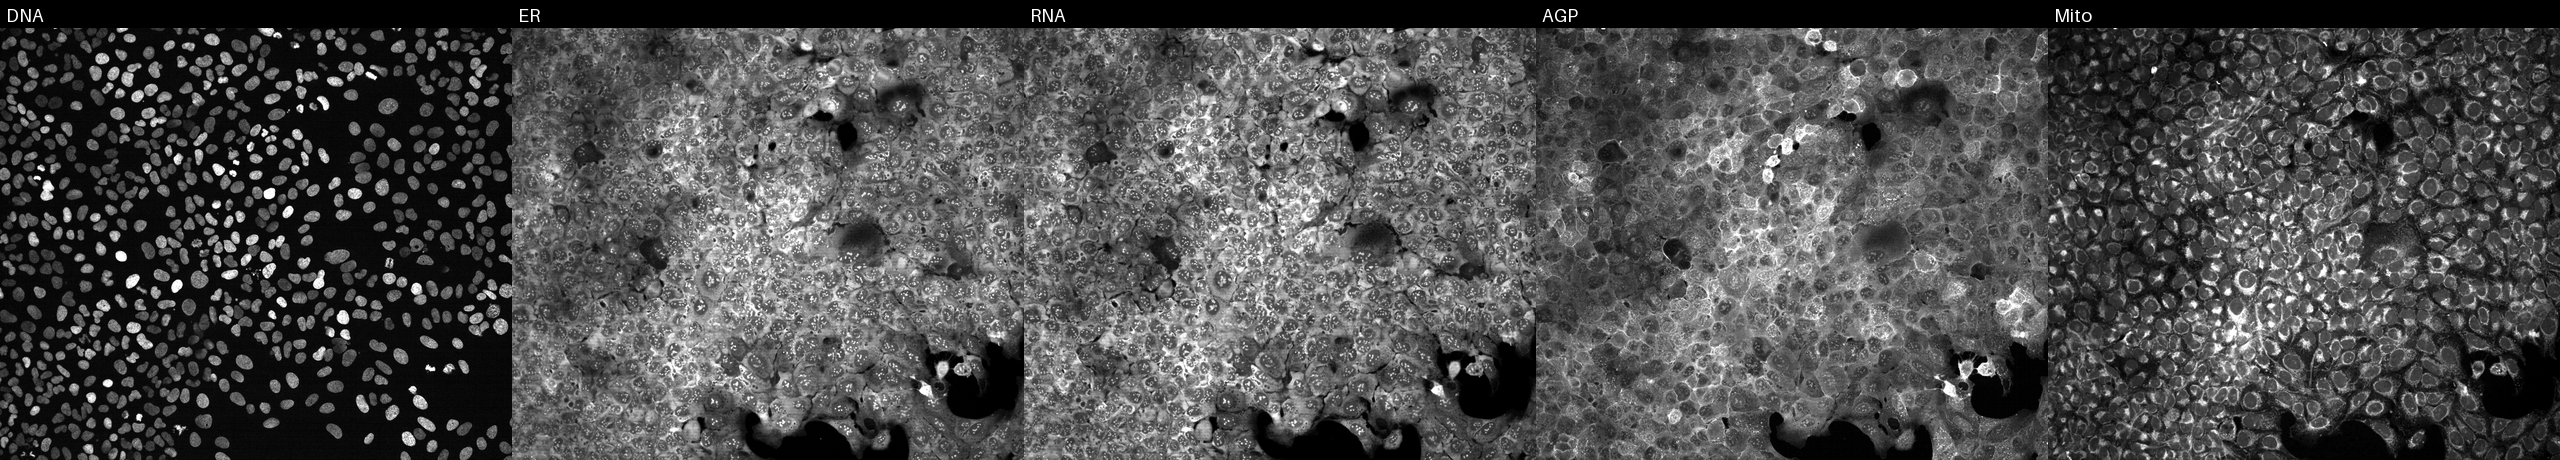
U2OS cells, Cell Painting assay, treated with LY2109761 (positive-control compound). Channels (left→right): DNA (nuclei); ER (endoplasmic reticulum); RNA (nucleoli and cytoplasmic RNA); AGP (actin cytoskeleton, Golgi, and plasma membrane); Mito (mitochondria). Each panel is percentile-stretched 16-bit fluorescence.